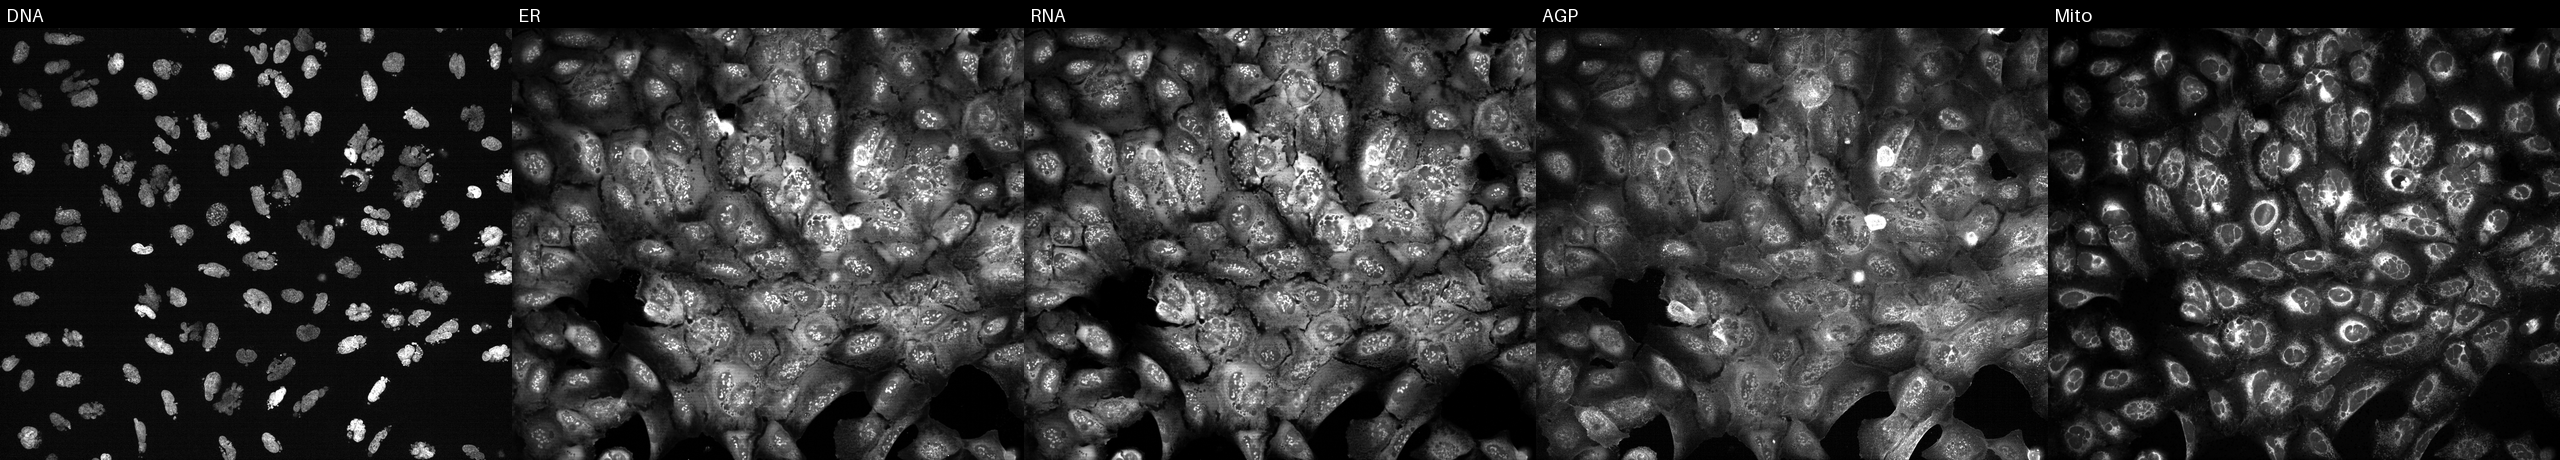
Five-channel Cell Painting image of U2OS cells treated with AMG900 (positive-control compound). Panels show, left to right, Hoechst 33342, concanavalin A, SYTO 14, phalloidin and WGA, MitoTracker.